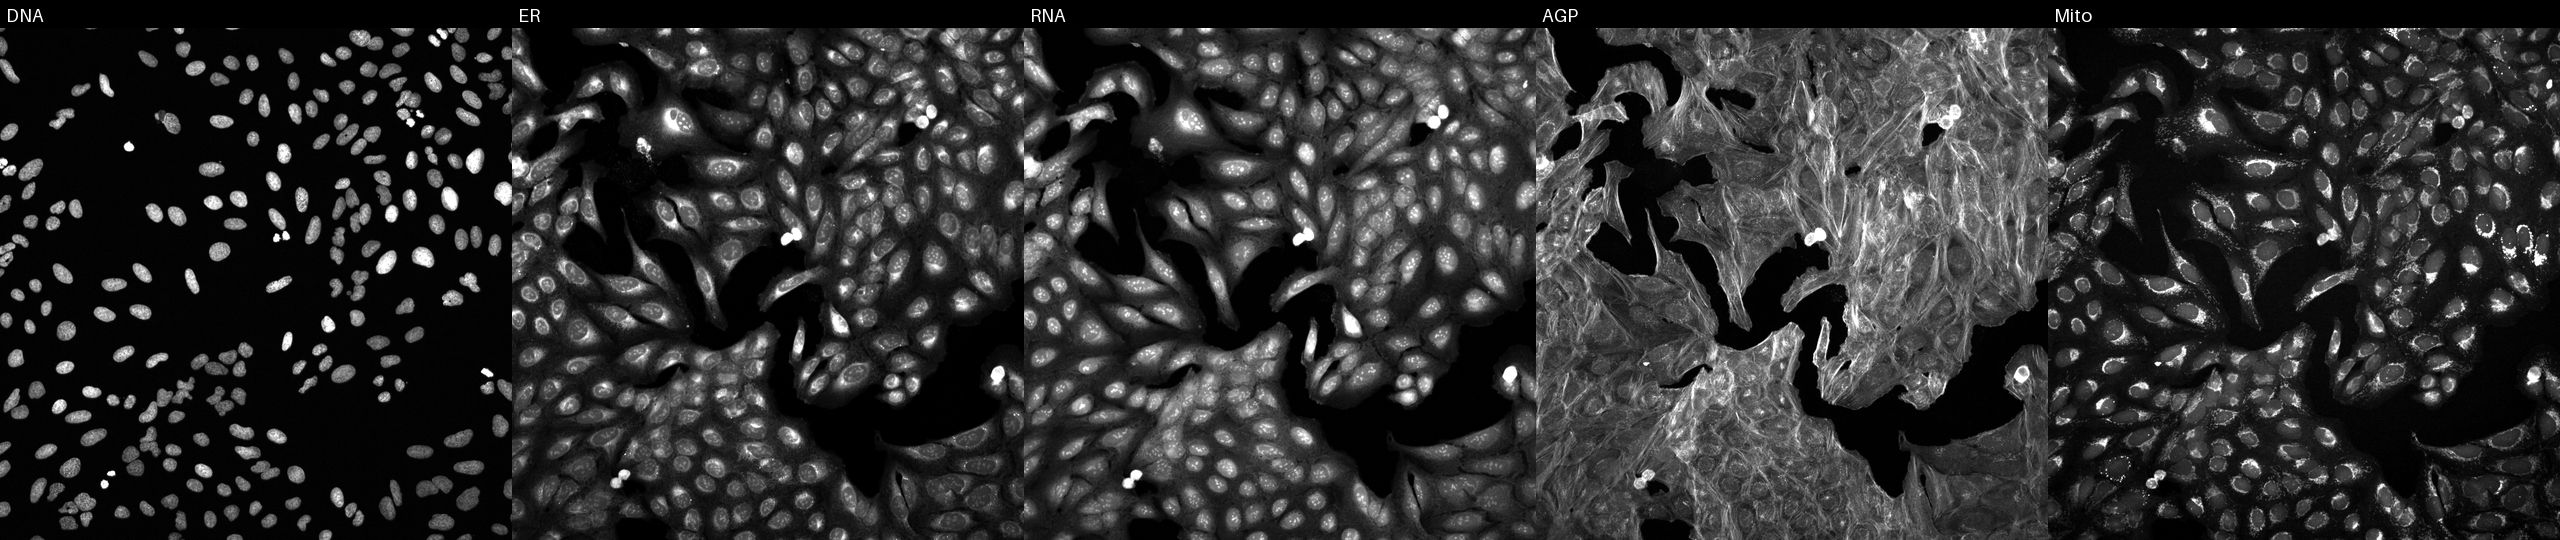
This image strip shows the five Cell Painting channels for a single field of U2OS cells treated with DMSO vehicle only (negative control). The five panels, left to right, show Hoechst 33342, concanavalin A, SYTO 14, phalloidin and WGA, MitoTracker.